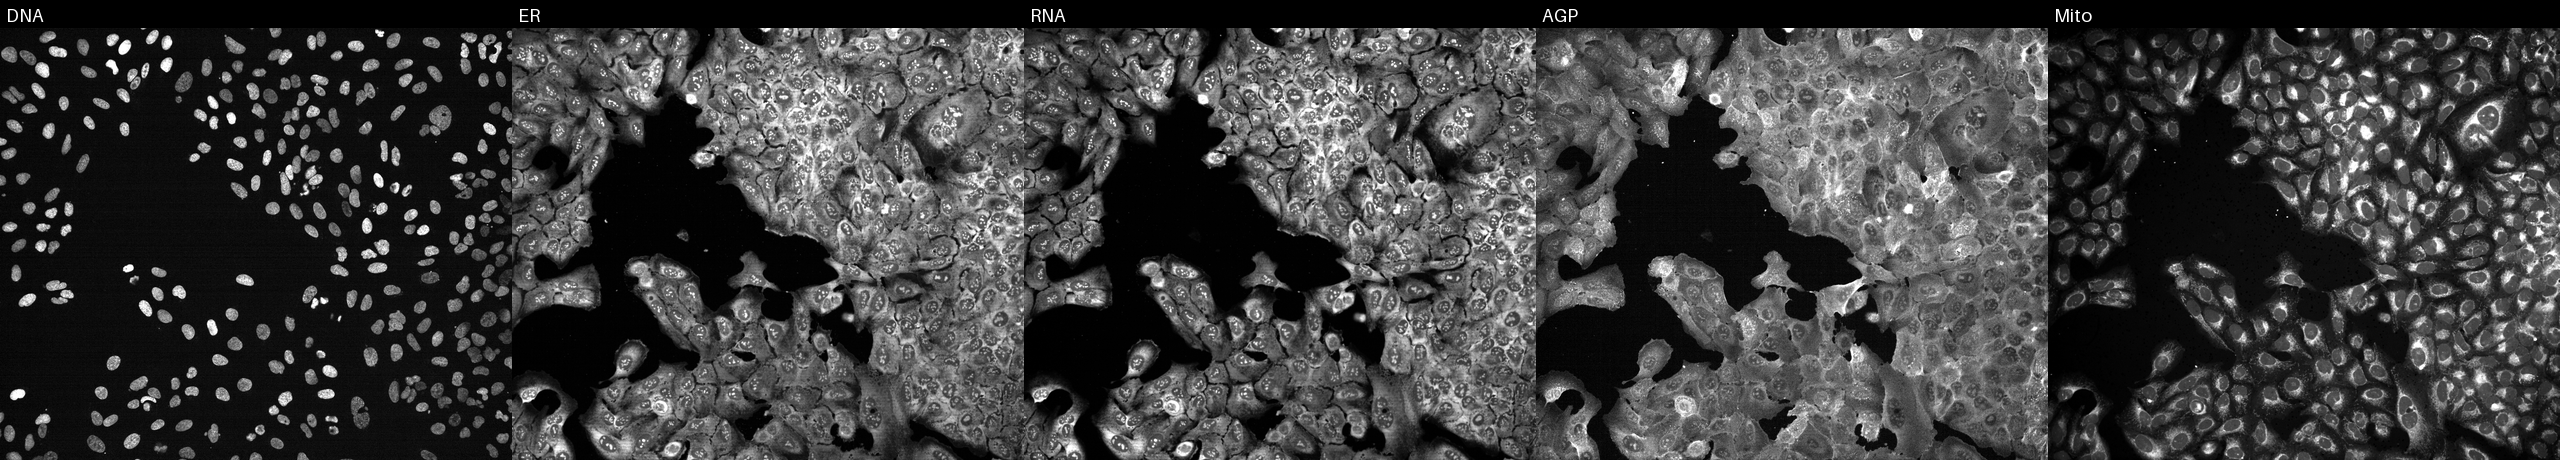
Panels show, left to right, Hoechst 33342, concanavalin A, SYTO 14, phalloidin and WGA, MitoTracker. U2OS osteosarcoma cells with SOAT2 knocked out by CRISPR (JUMP id JCP2022_806673). Cell Painting assay, JUMP-CP dataset. Source 13, plate CP-CC9-R2-02, well G12.